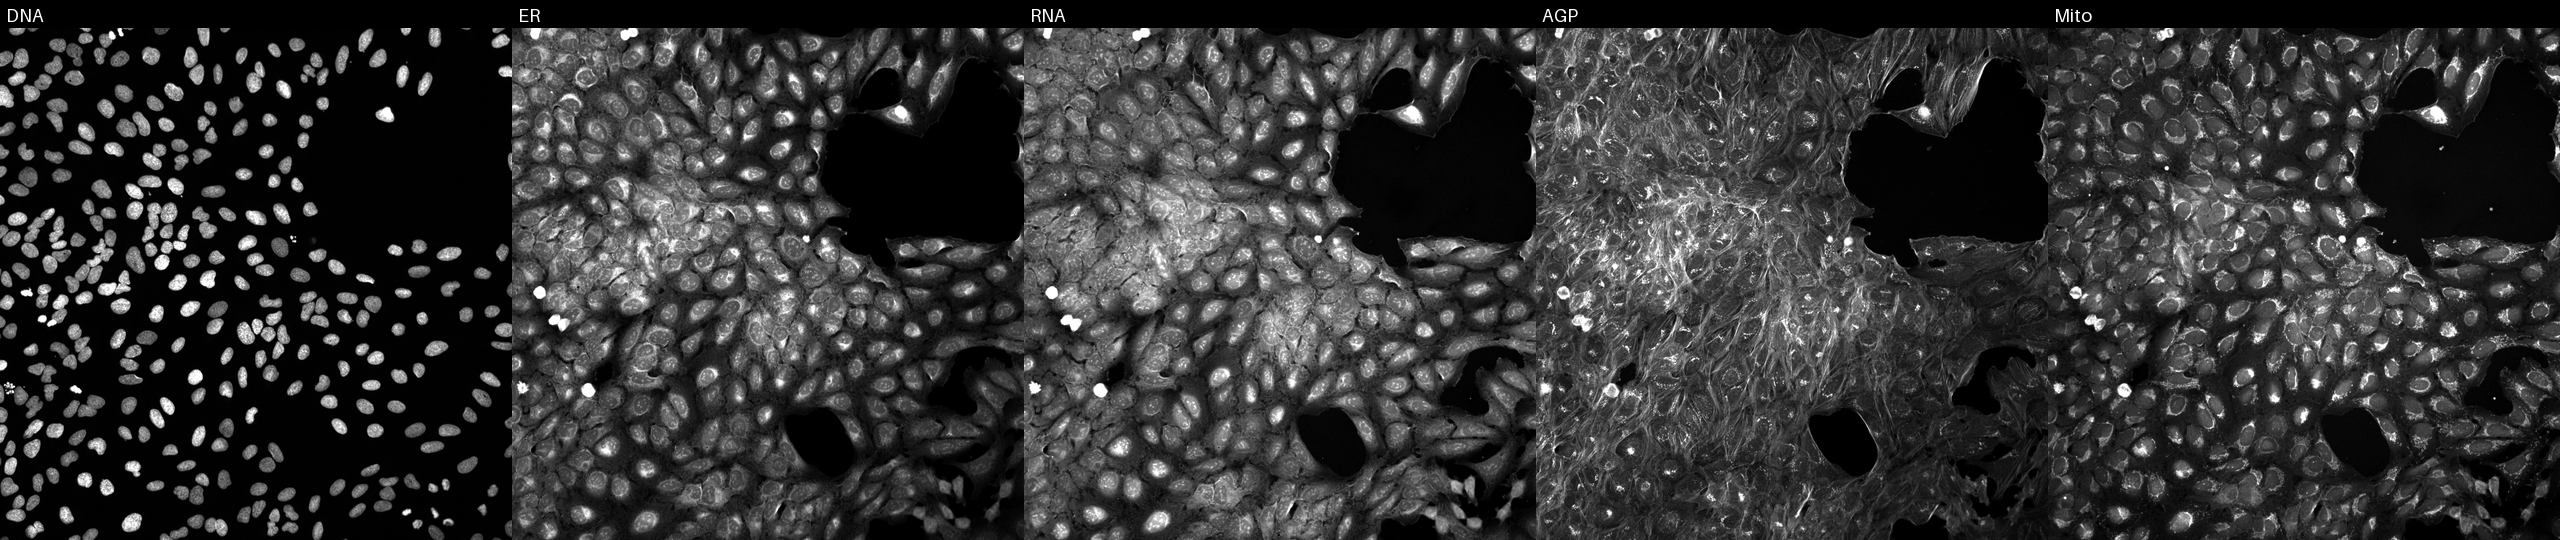
Panels show, left to right, DNA, ER, RNA, AGP, and Mito. U2OS osteosarcoma cells treated with a small-molecule compound [SMILES: O=C(NNC(=O)c1ccc(CNS(=O)(=O)c2ccc(F)c(Cl)c2)cc1)c1ccccc1]. Cell Painting assay, JUMP-CP dataset.